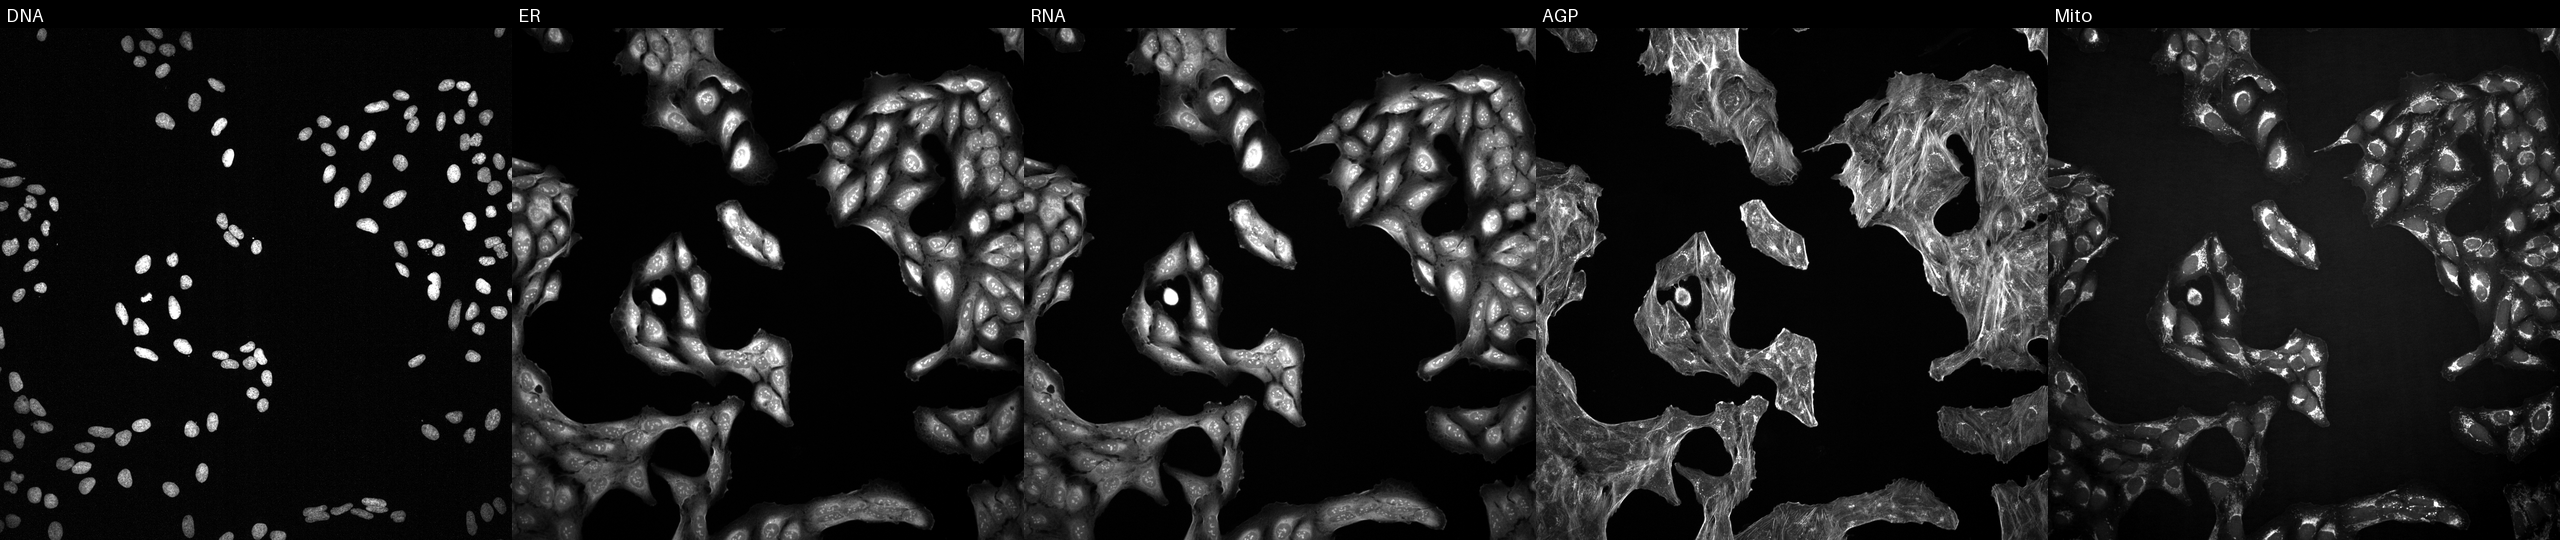
High-content fluorescence microscopy (Cell Painting). Cell line: U2OS. Perturbation: treated with a small-molecule compound (InChIKey WRBUGQZESUREMP-UHFFFAOYSA-N) (JUMP id JCP2022_100616). From left to right: Hoechst 33342, concanavalin A, SYTO 14, phalloidin and WGA, MitoTracker. Source 2, plate 1053601763, well K08.